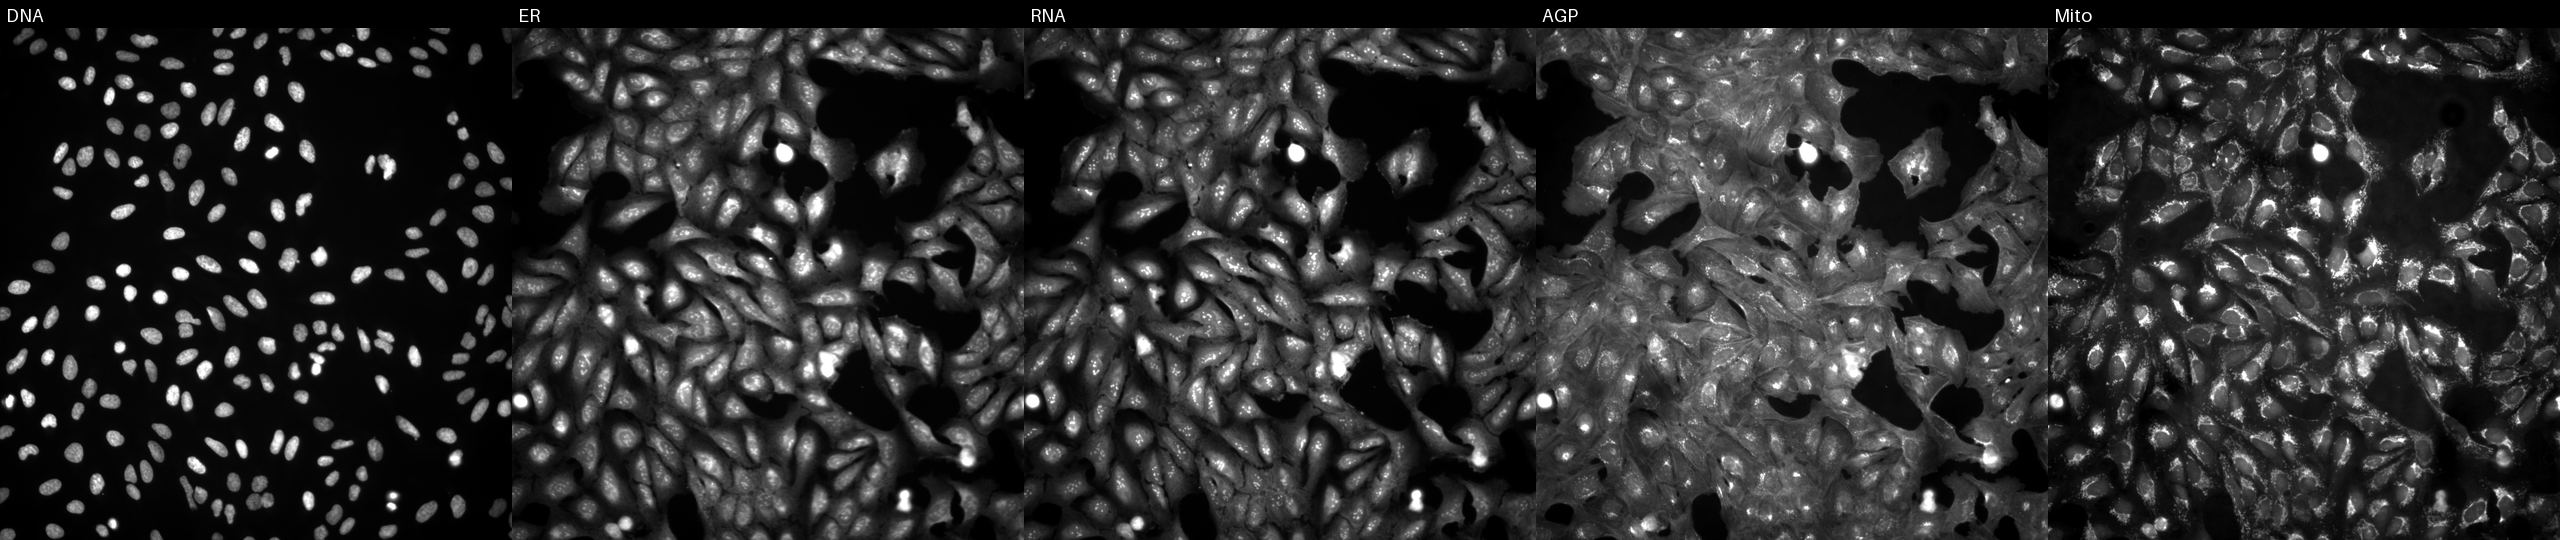
JUMP Cell Painting — ORF plate. U2OS cells untreated (empty-well control) (JUMP id JCP2022_999999). Panels show, left to right, DNA, ER, RNA, AGP, and Mito.